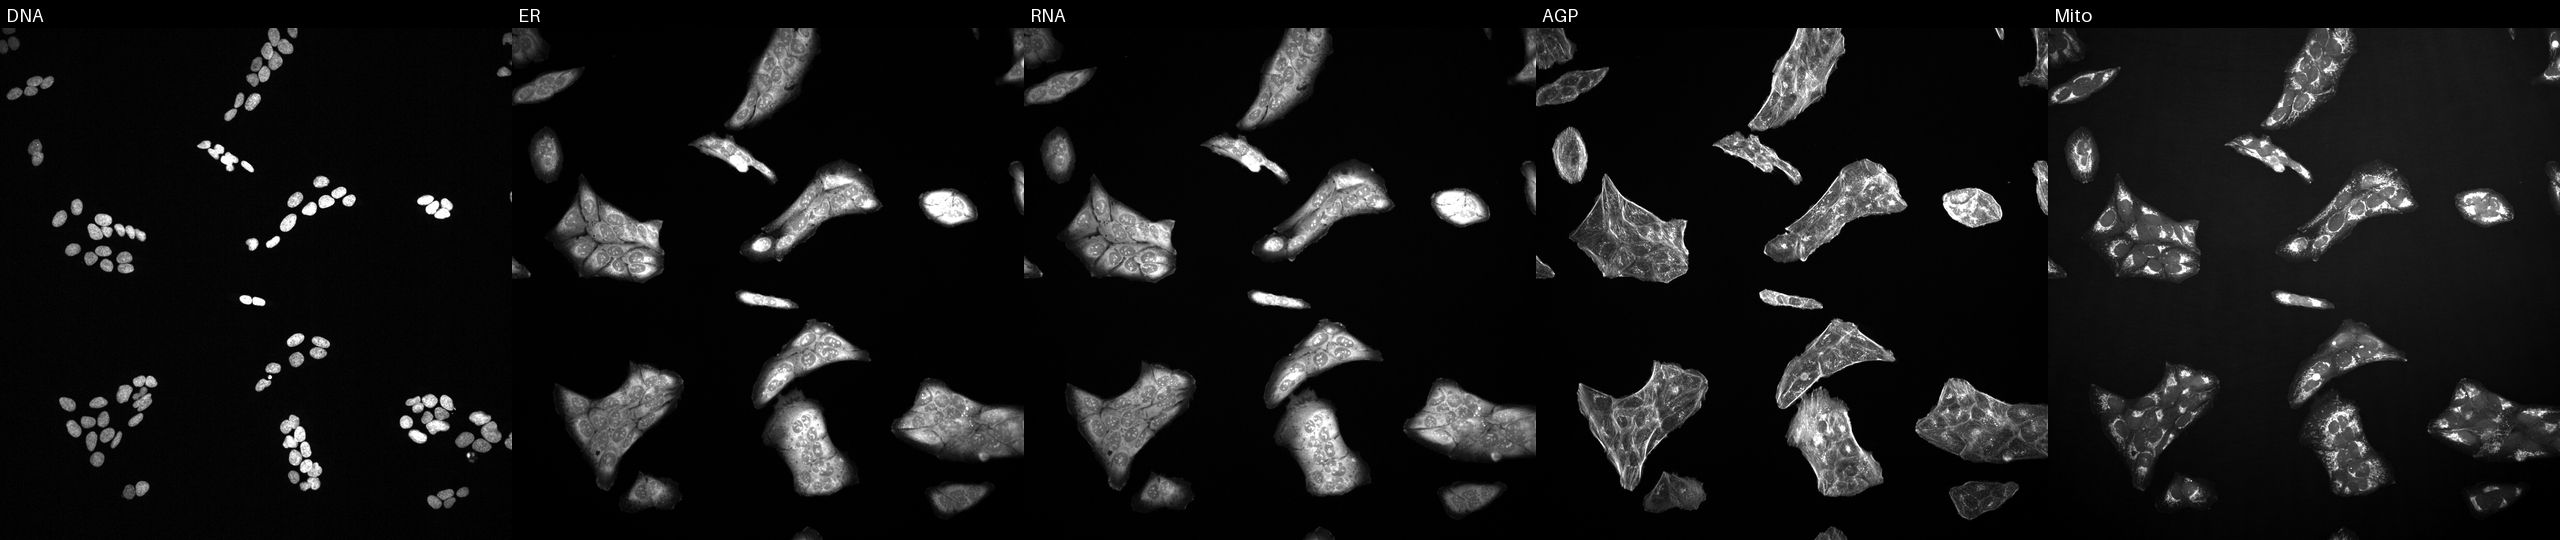
U2OS cells, Cell Painting assay, exposed to a small-molecule compound (InChIKey ZVPDNRVYHLRXLX-UHFFFAOYSA-N) [SMILES: Cc1ccc(-c2nn(C(C)(C)C)c3[nH]cnc(=N)c23)cc1]. From left to right: DNA, ER, RNA, AGP, and Mito. Each panel is percentile-stretched 16-bit fluorescence. Source 2, plate 1053597936, well B04.